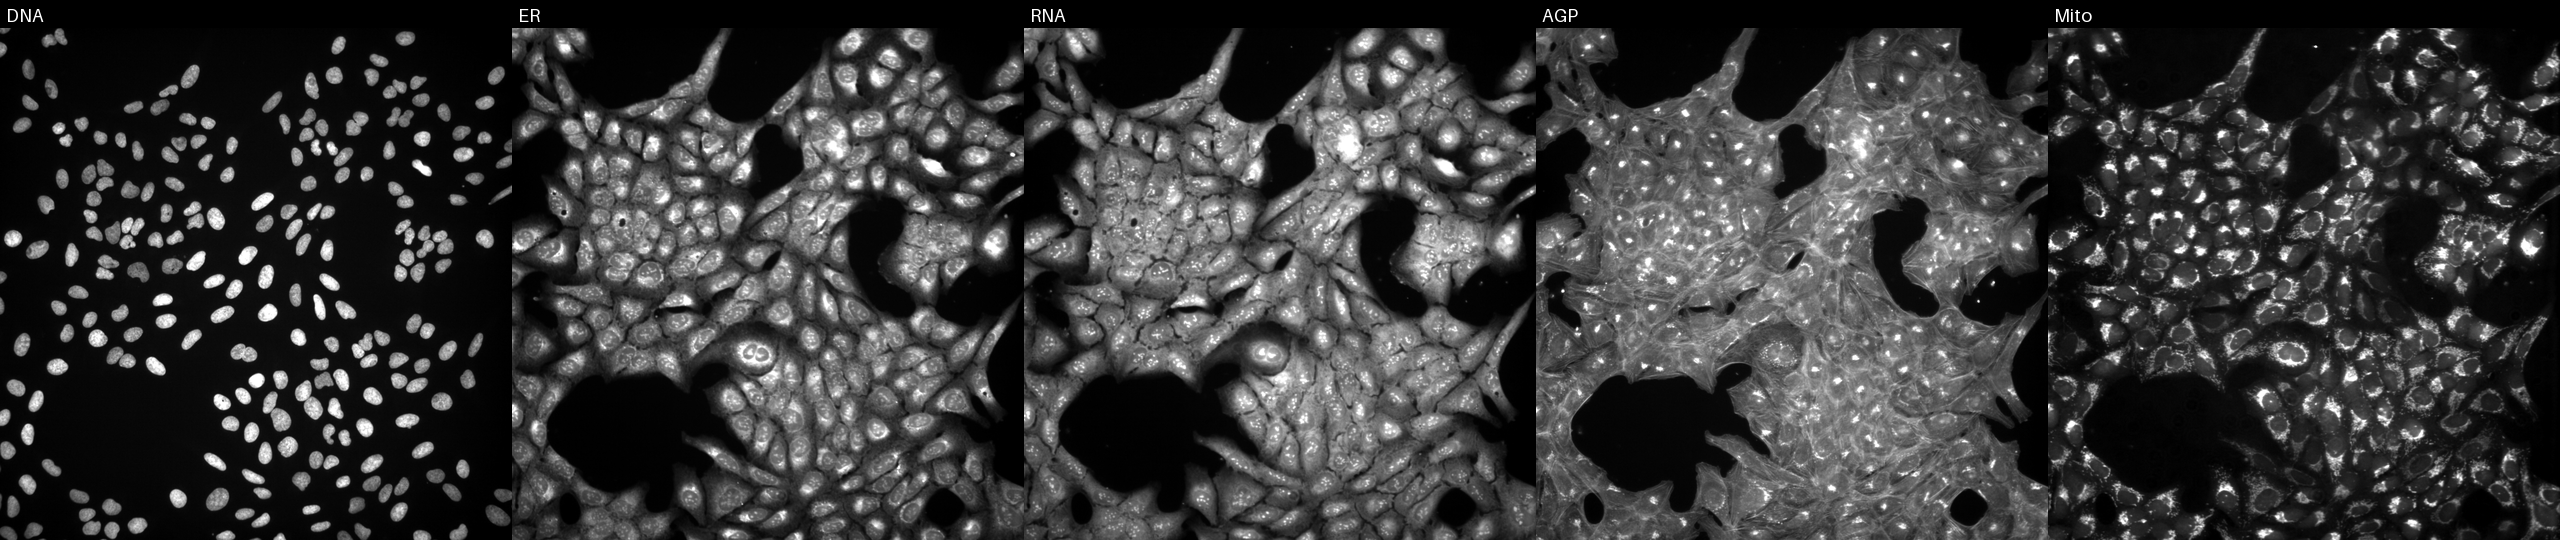
Panels show, left to right, DNA, ER, RNA, AGP, and Mito. U2OS osteosarcoma cells treated with DMSO vehicle only (negative control) (JUMP id JCP2022_033924). Cell Painting assay, JUMP-CP dataset.